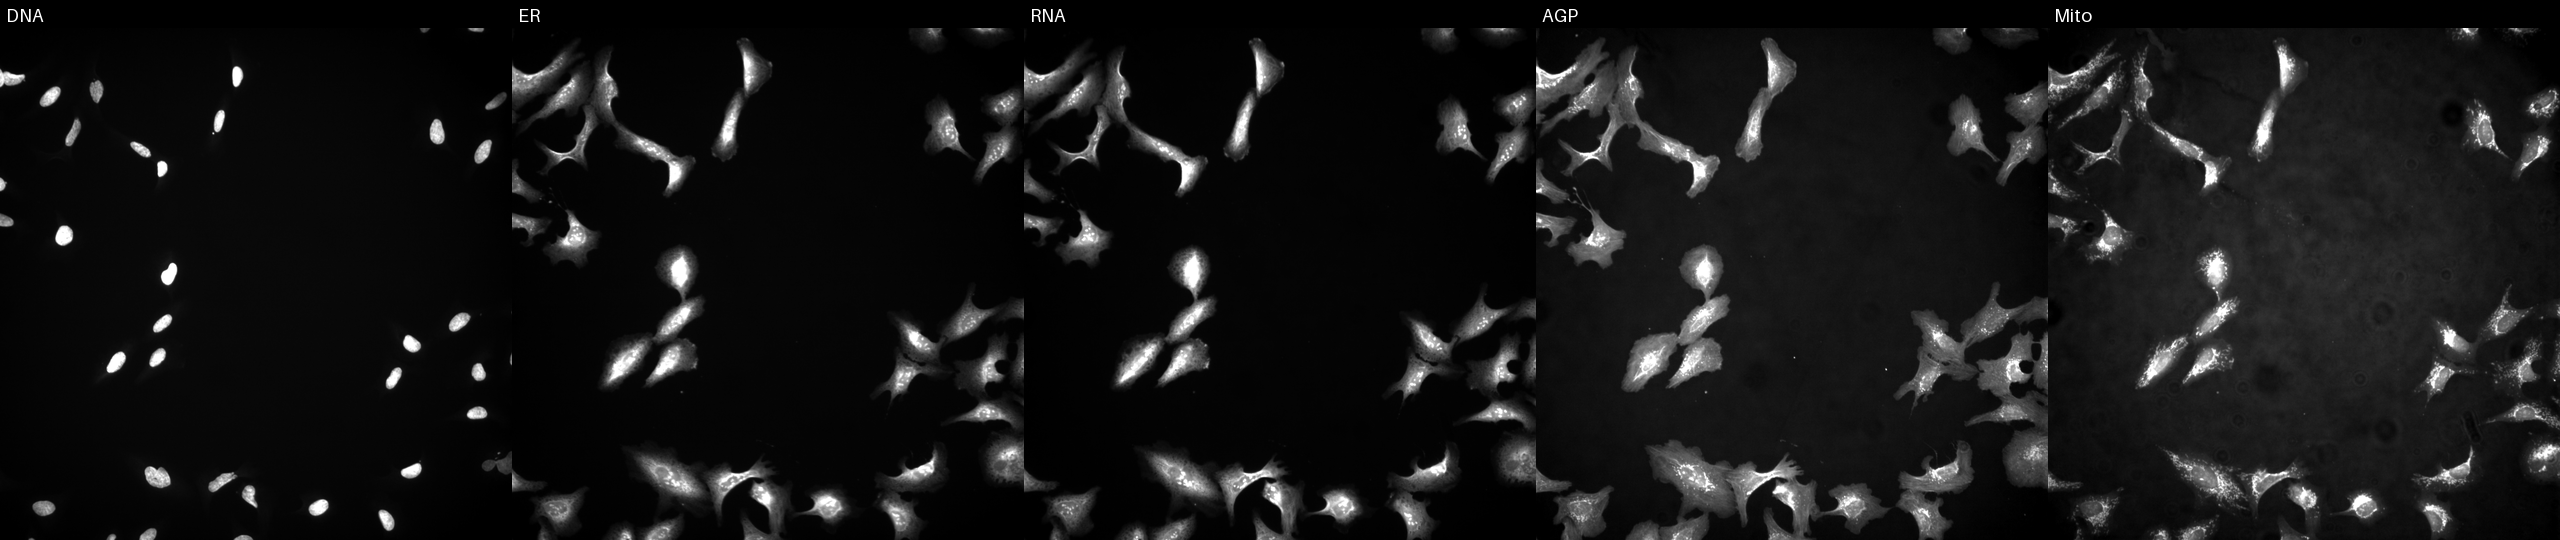
U2OS cells, Cell Painting assay, transduced with an ORF construct for SHLD2. Channels (left→right): Hoechst 33342, concanavalin A, SYTO 14, phalloidin and WGA, MitoTracker. Each panel is percentile-stretched 16-bit fluorescence. Source 4, plate BR00124787, well M12.